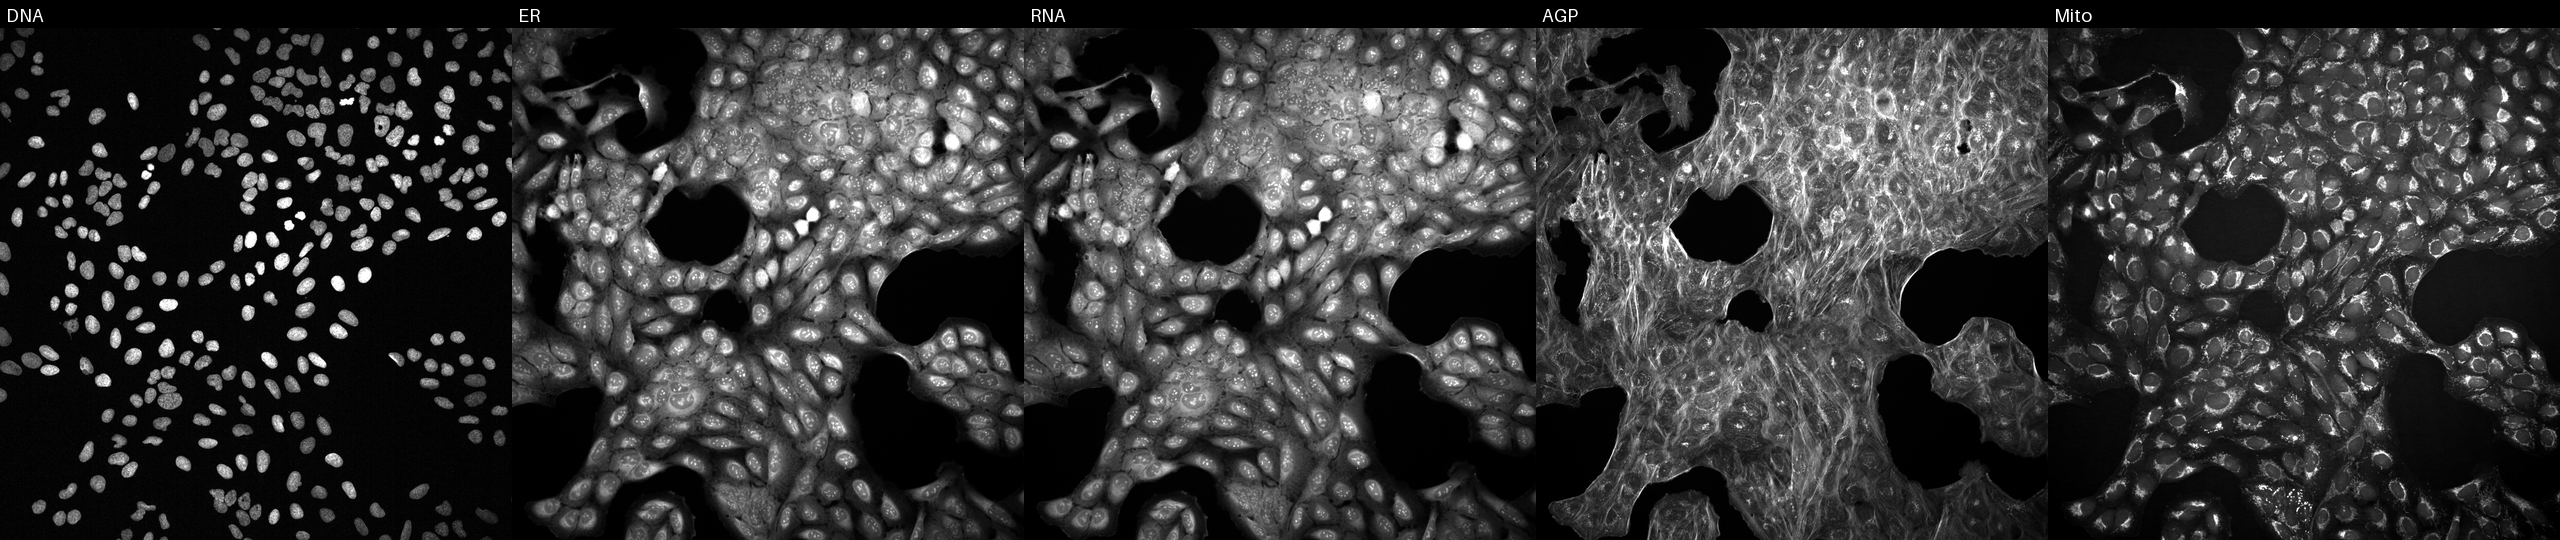
This image strip shows the five Cell Painting channels for a single field of U2OS cells with an unidentified perturbation (not annotated in JUMP metadata). Channels (left→right): DNA (nuclei); ER (endoplasmic reticulum); RNA (nucleoli and cytoplasmic RNA); AGP (actin cytoskeleton, Golgi, and plasma membrane); Mito (mitochondria).